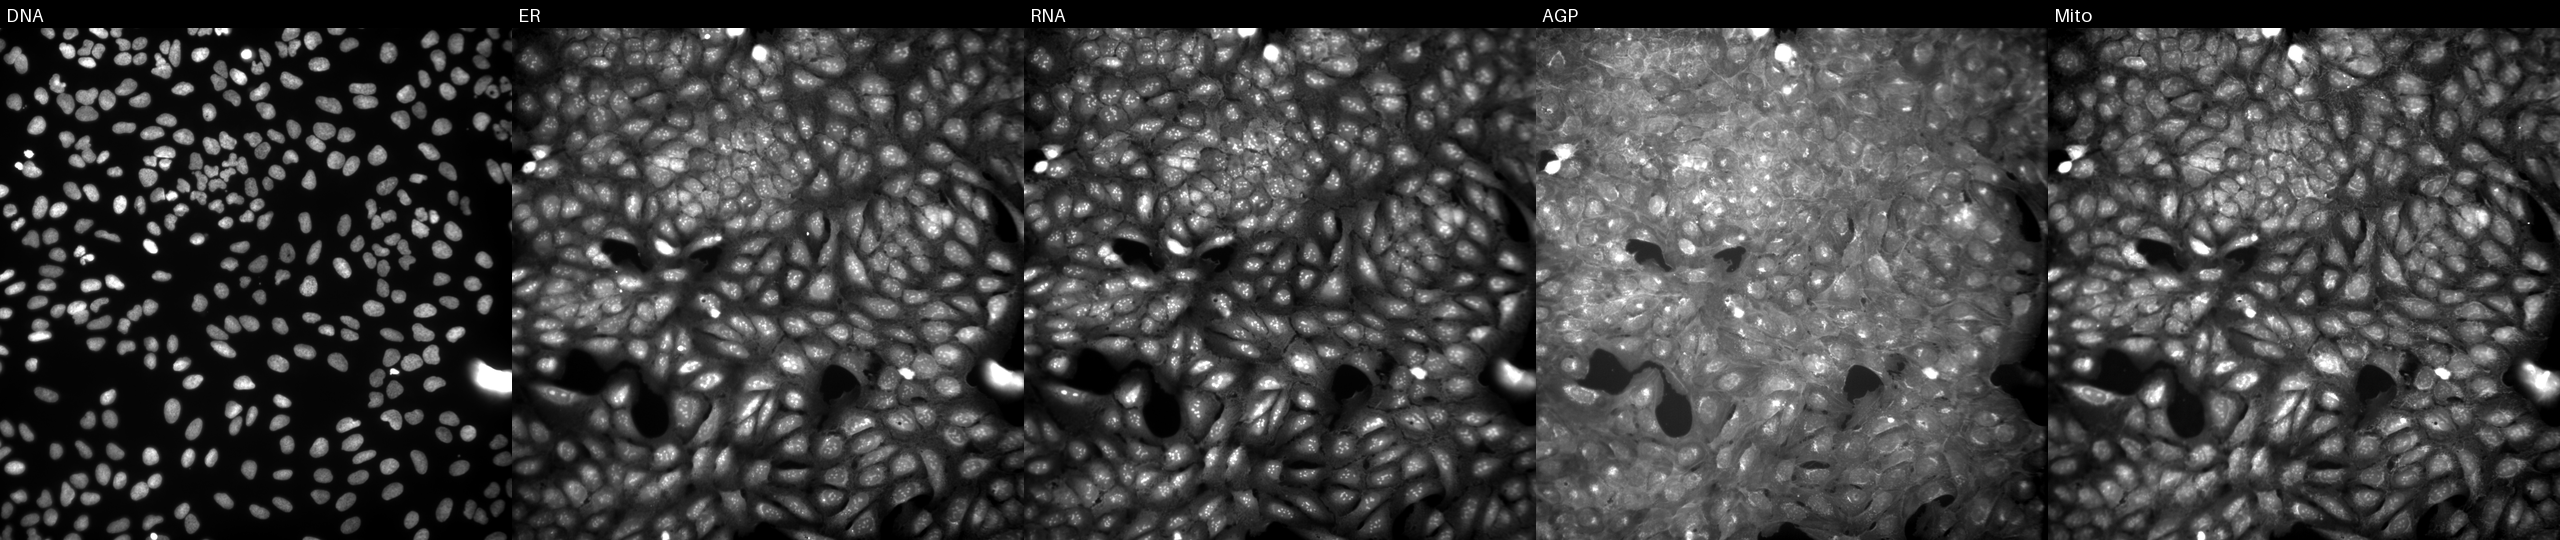
This image strip shows the five Cell Painting channels for a single field of U2OS cells exposed to a small-molecule compound (InChIKey NJAHJZIAJNUJIC-UHFFFAOYSA-N) (JUMP id JCP2022_059313). Channels (left→right): Hoechst 33342, concanavalin A, SYTO 14, phalloidin and WGA, MitoTracker. Source 9, plate GR00003382, well C42.